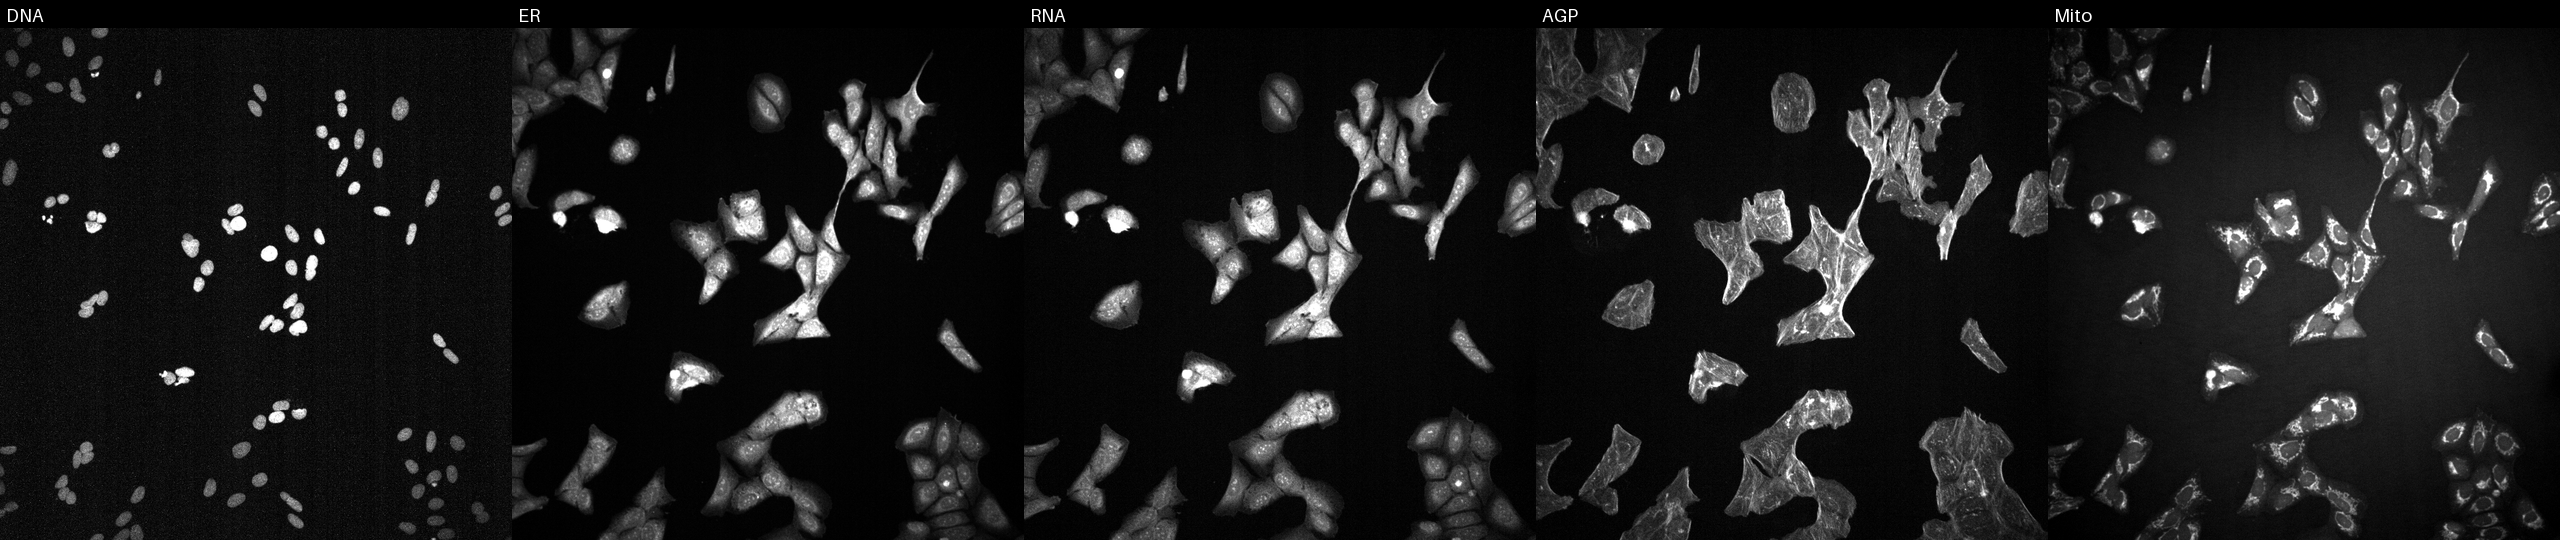
Five-channel Cell Painting image of U2OS cells perturbed with a small-molecule compound. Channels (left→right): Hoechst 33342, concanavalin A, SYTO 14, phalloidin and WGA, MitoTracker.